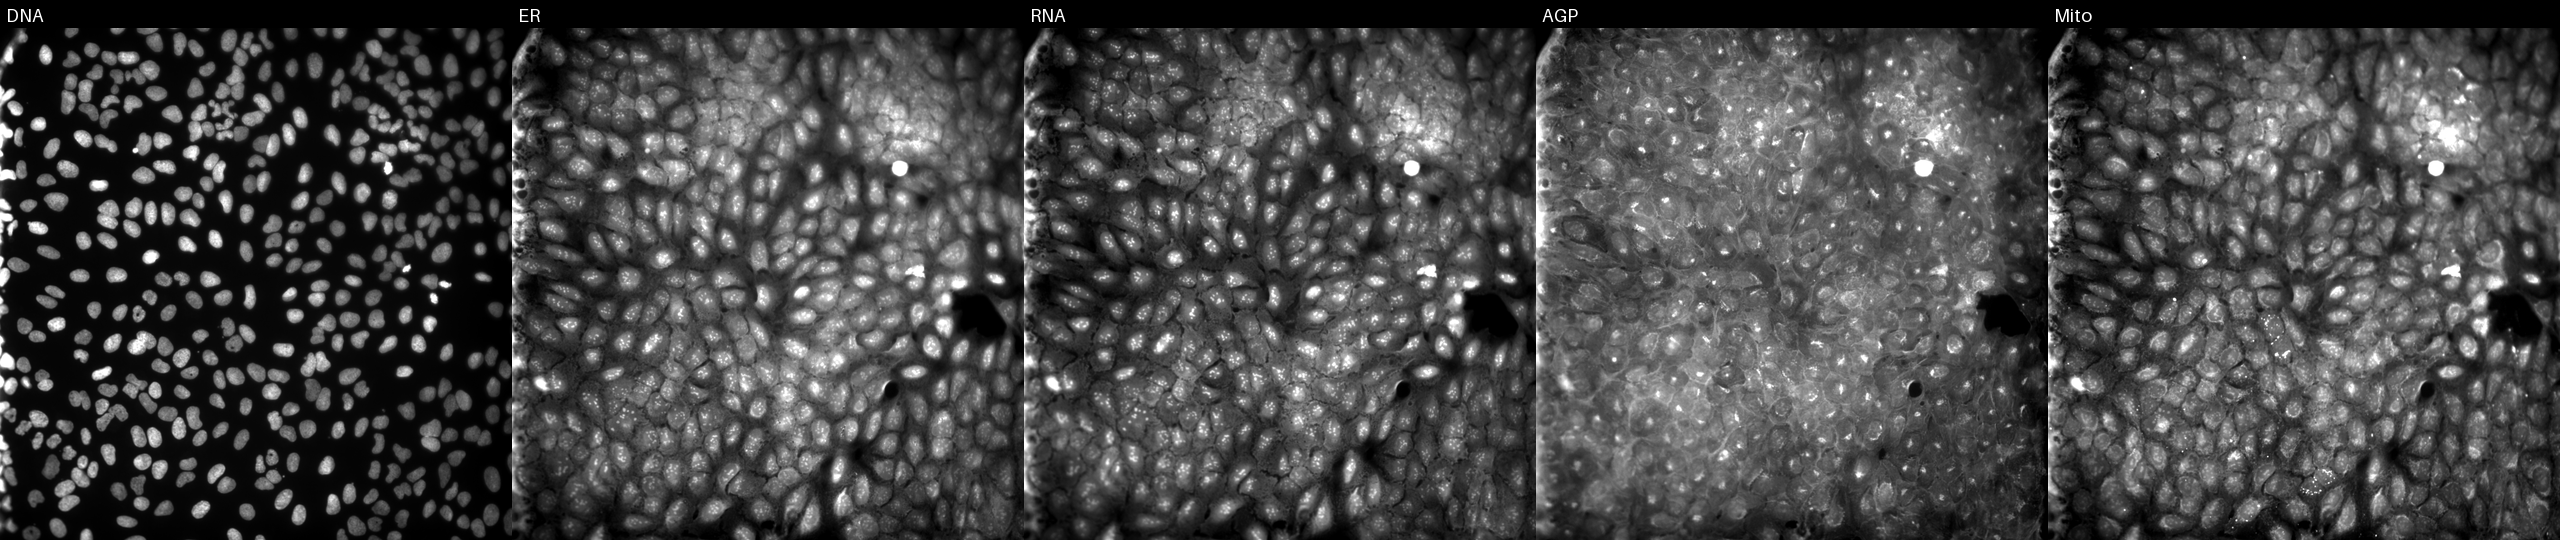
High-content fluorescence microscopy (Cell Painting). Cell line: U2OS. Perturbation: perturbed with a small-molecule compound. Panels show, left to right, DNA (nuclei); ER (endoplasmic reticulum); RNA (nucleoli and cytoplasmic RNA); AGP (actin cytoskeleton, Golgi, and plasma membrane); Mito (mitochondria).